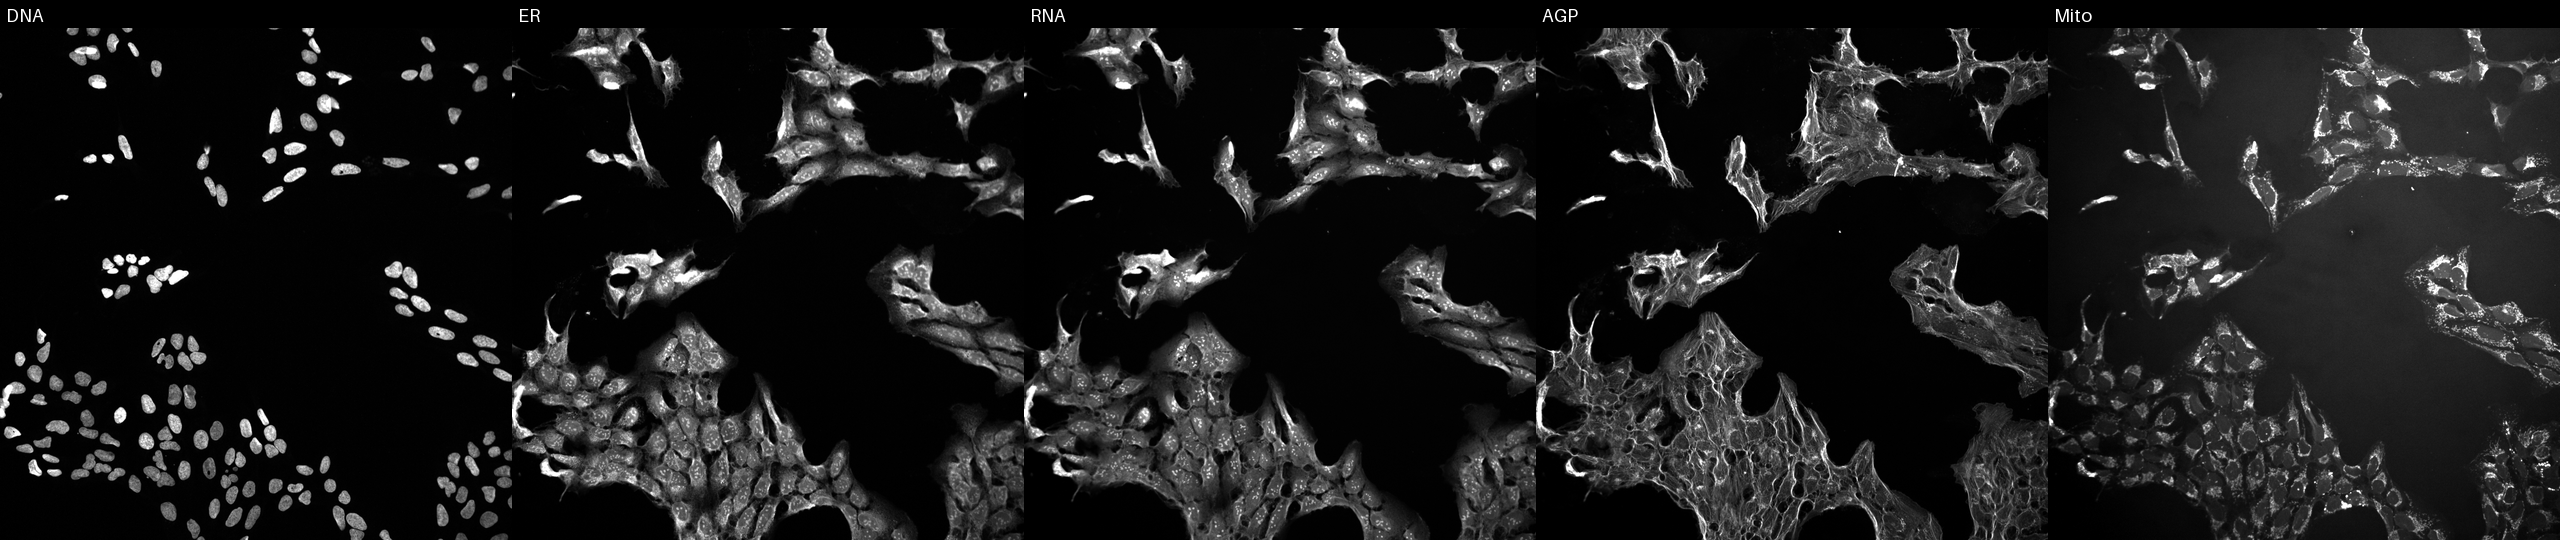
This image strip shows the five Cell Painting channels for a single field of U2OS cells perturbed with a small-molecule compound (InChIKey CDMGBJANTYXAIV-UHFFFAOYSA-N). The five panels, left to right, show DNA, ER, RNA, AGP, and Mito. Source 10, plate Dest210726-160150, well K17.